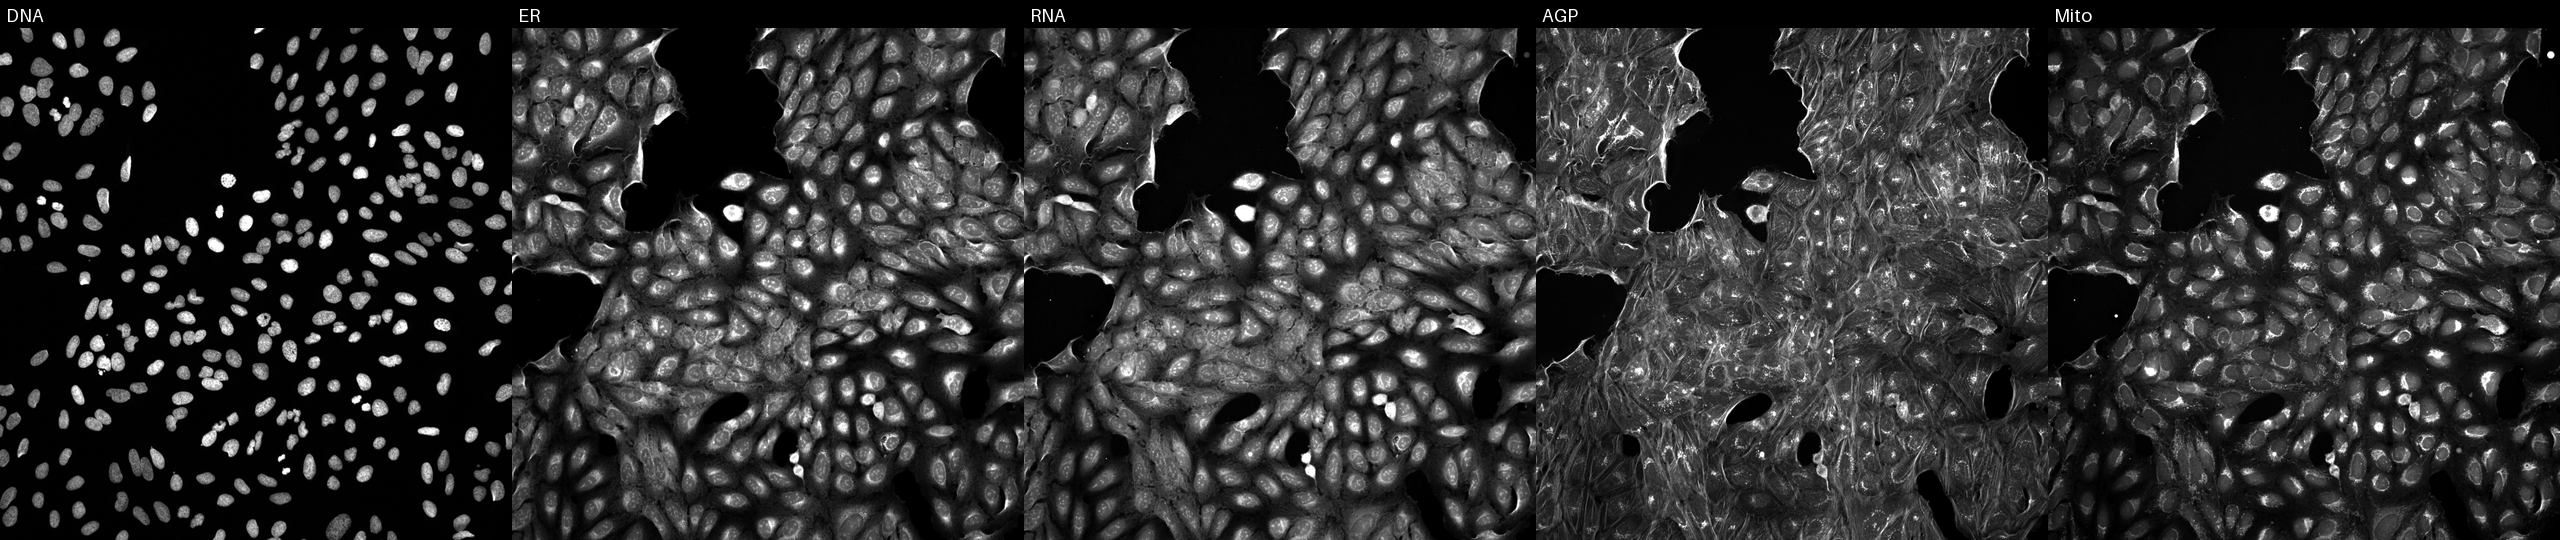
Five-channel Cell Painting image of U2OS cells exposed to DMSO alone as a negative control (JUMP id JCP2022_033924). Panels show, left to right, DNA (nuclei); ER (endoplasmic reticulum); RNA (nucleoli and cytoplasmic RNA); AGP (actin cytoskeleton, Golgi, and plasma membrane); Mito (mitochondria). Source 5, plate ACPJUM051, well J04.